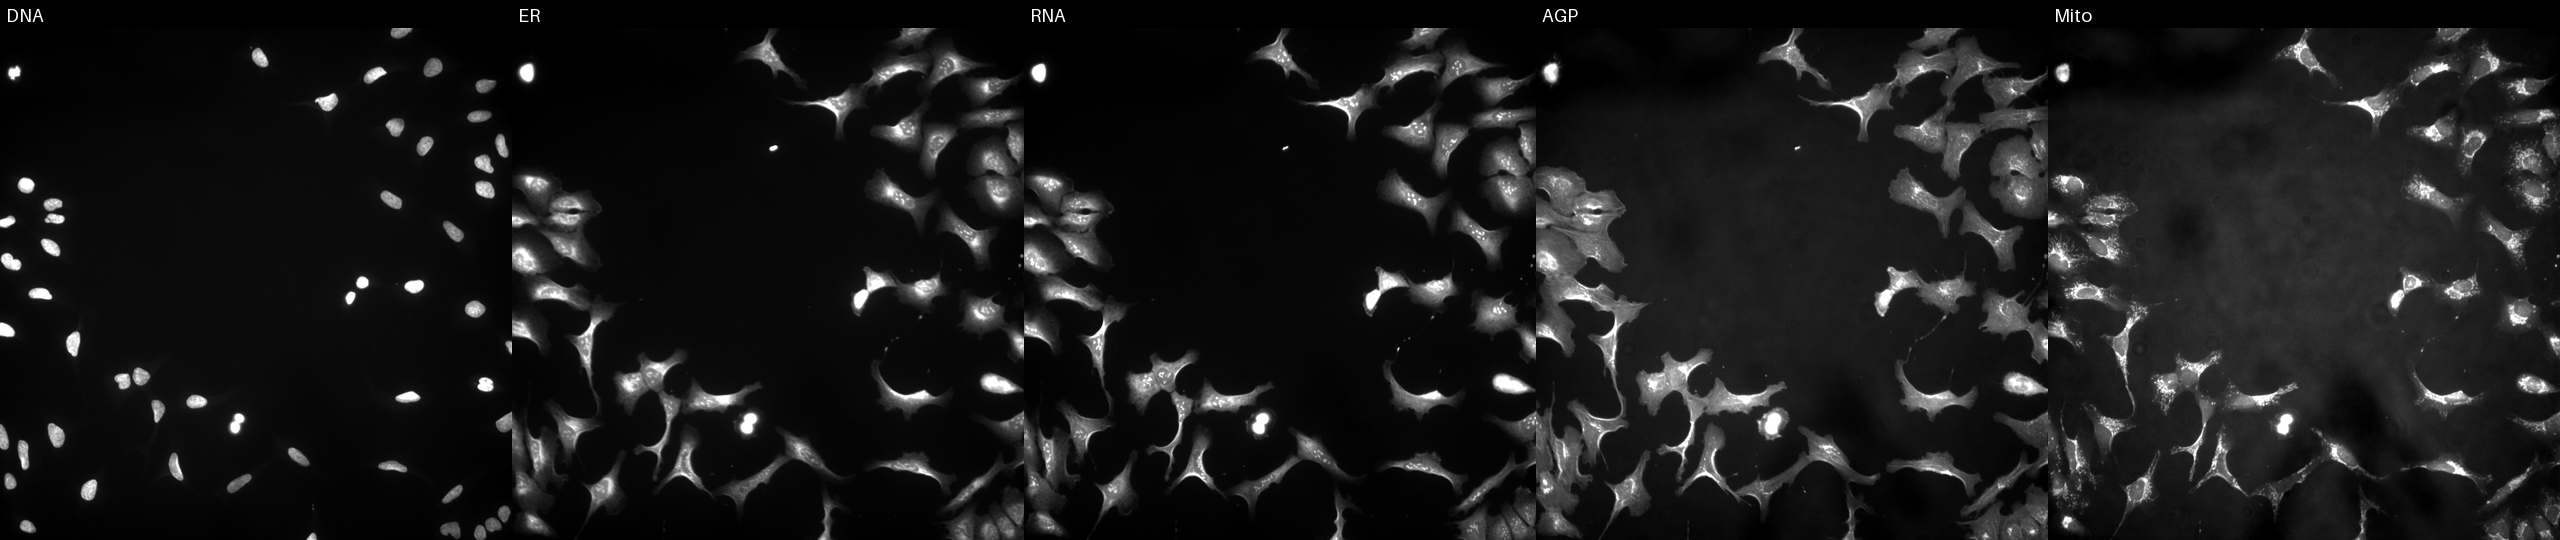
Five-channel Cell Painting image of U2OS cells transduced with an ORF construct for LRRN3 (JUMP id JCP2022_907855). Panels show, left to right, DNA (nuclei); ER (endoplasmic reticulum); RNA (nucleoli and cytoplasmic RNA); AGP (actin cytoskeleton, Golgi, and plasma membrane); Mito (mitochondria). Source 4, plate BR00123506, well M06.